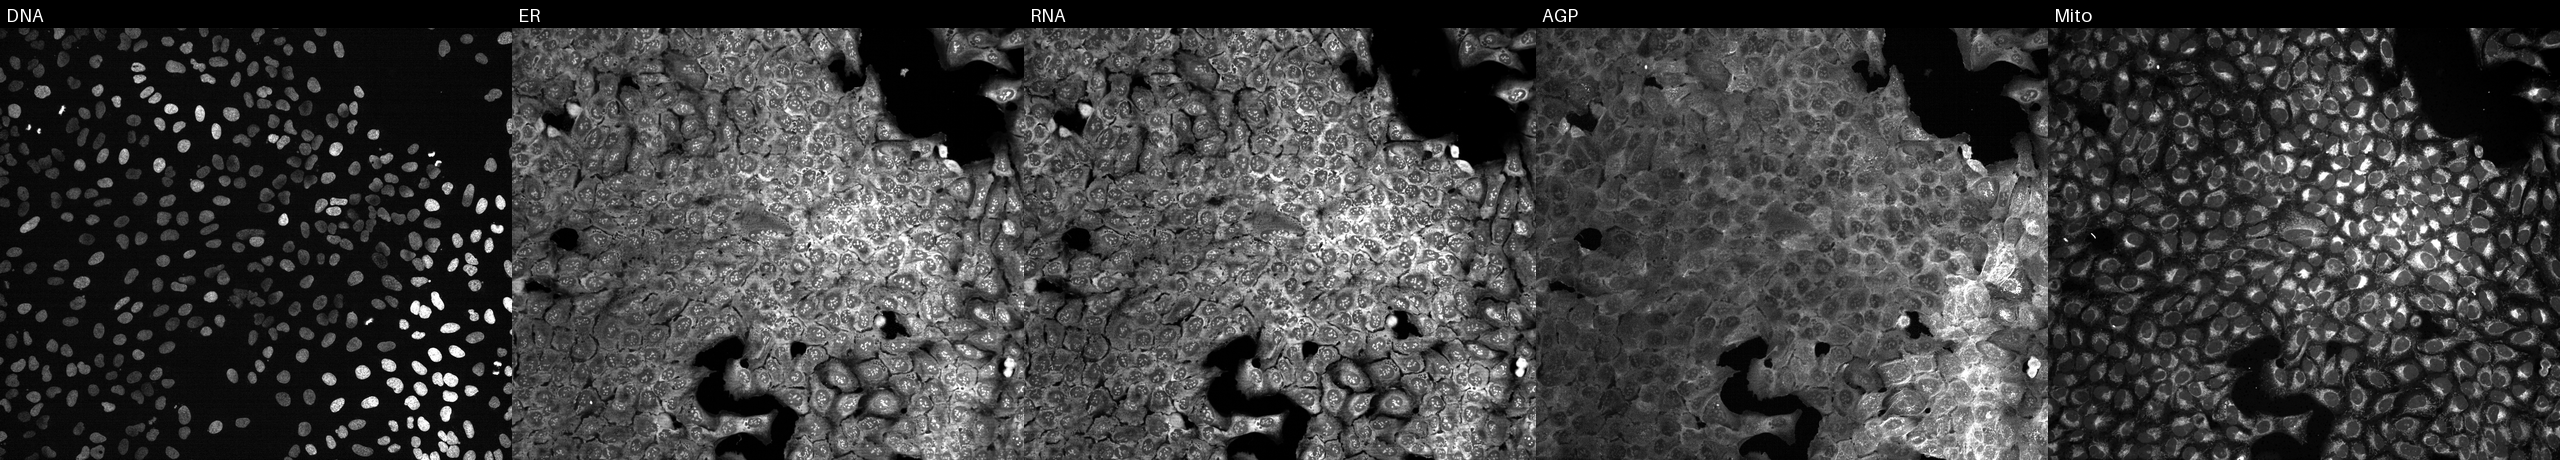
JUMP Cell Painting — CRISPR plate. U2OS cells following CRISPR knockout of CLEC1B. Panels show, left to right, Hoechst 33342, concanavalin A, SYTO 14, phalloidin and WGA, MitoTracker.